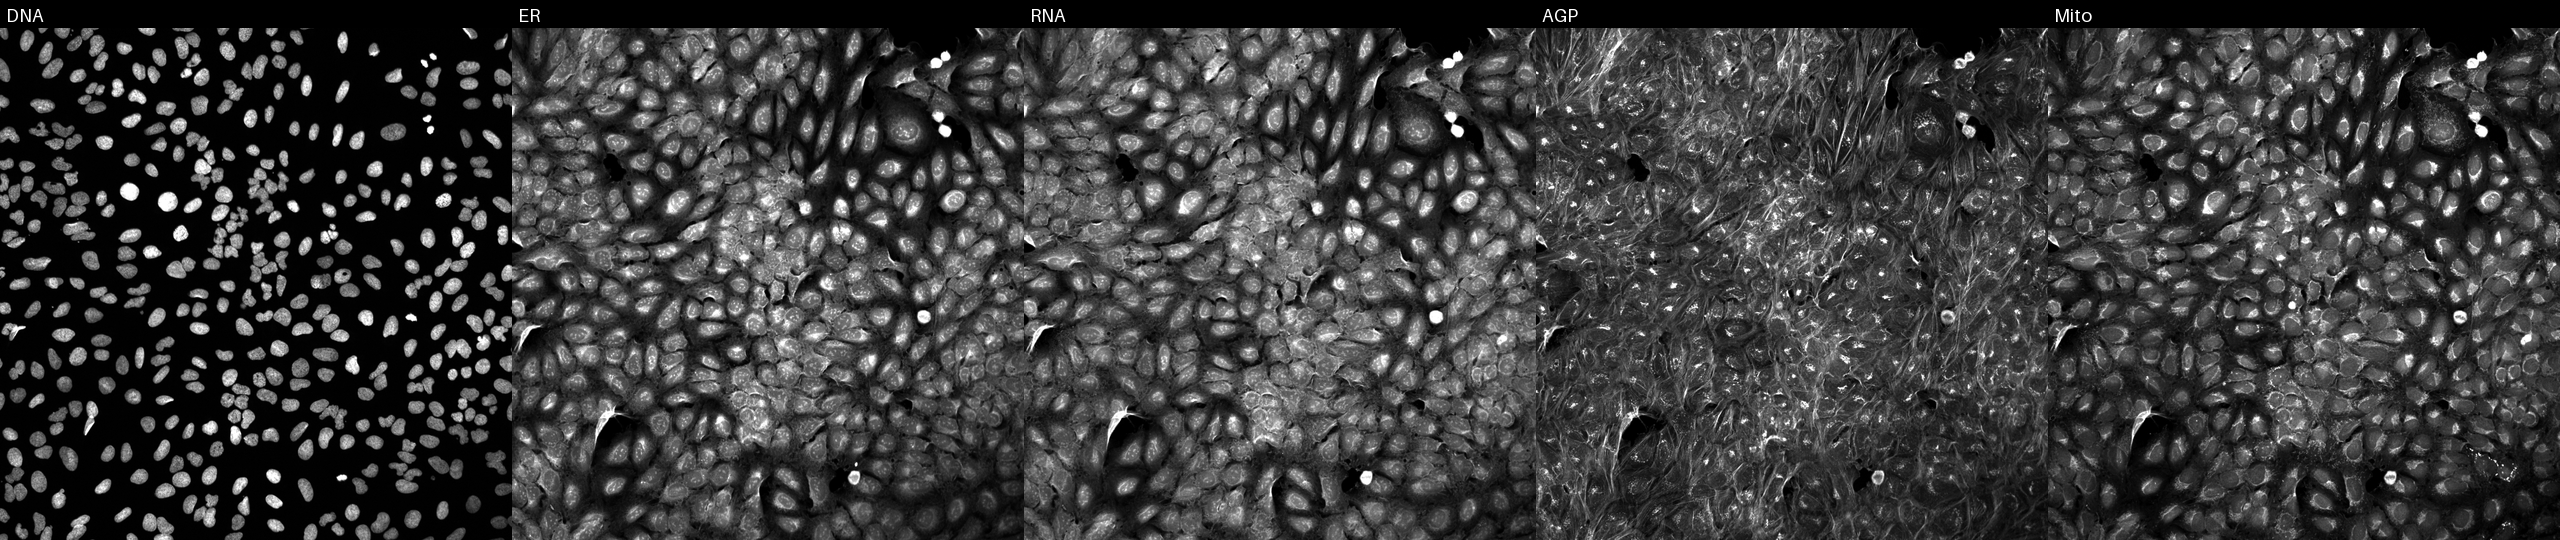
JUMP Cell Painting — COMPOUND plate. U2OS cells perturbed with a small-molecule compound (InChIKey IQXRETSVNCRQBK-UHFFFAOYSA-N) (JUMP id JCP2022_036842). From left to right: DNA, ER, RNA, AGP, and Mito.